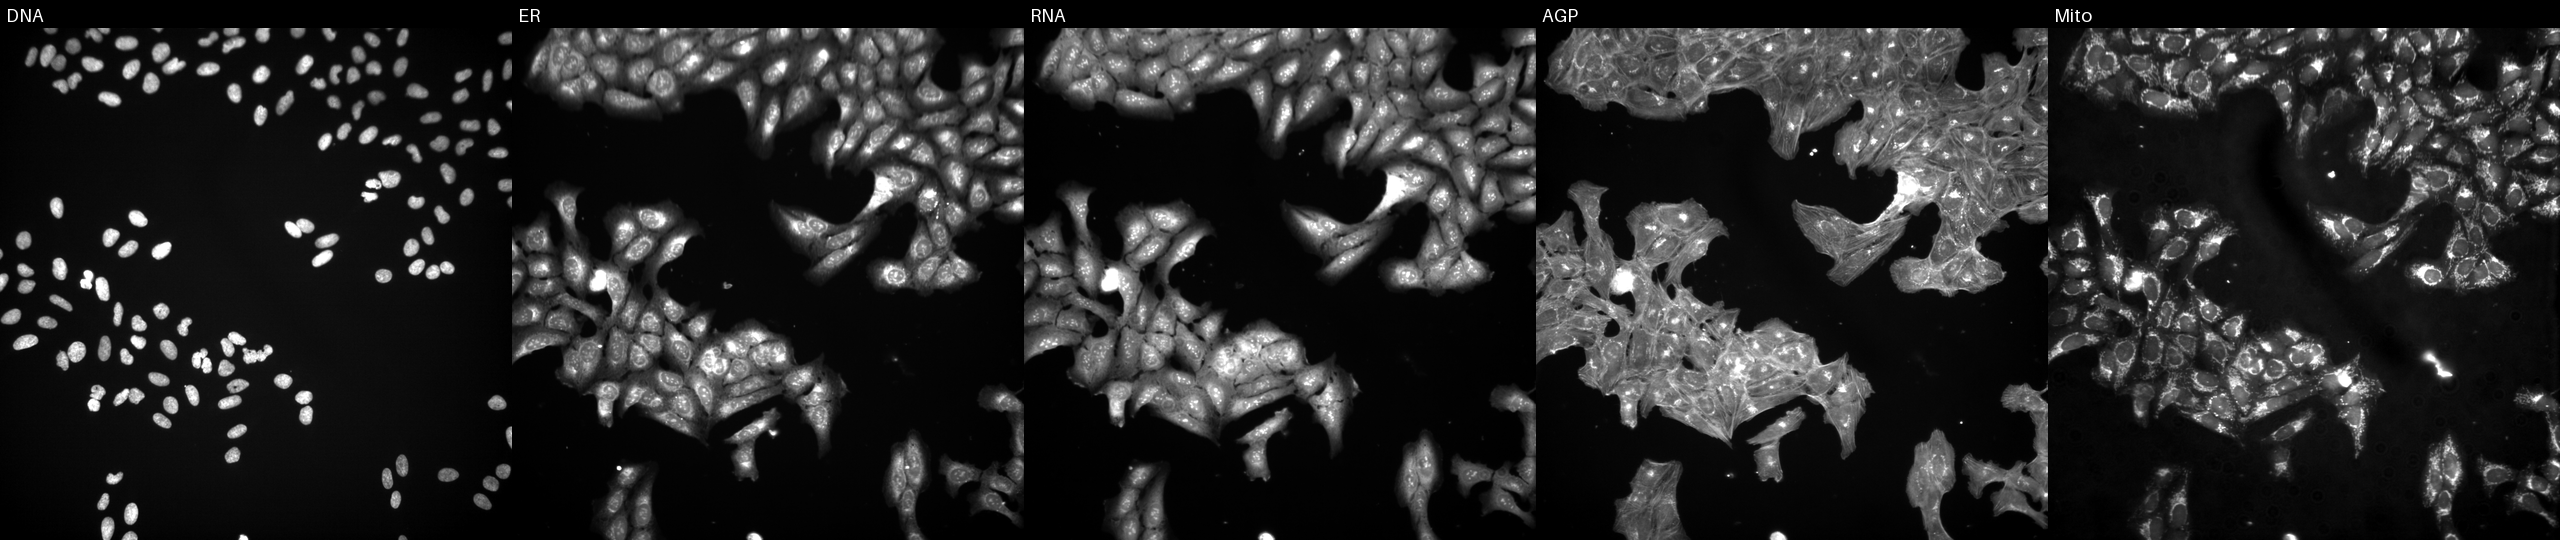
High-content fluorescence microscopy (Cell Painting). Cell line: U2OS. Perturbation: perturbed with a small-molecule compound. Channels (left→right): Hoechst 33342, concanavalin A, SYTO 14, phalloidin and WGA, MitoTracker.